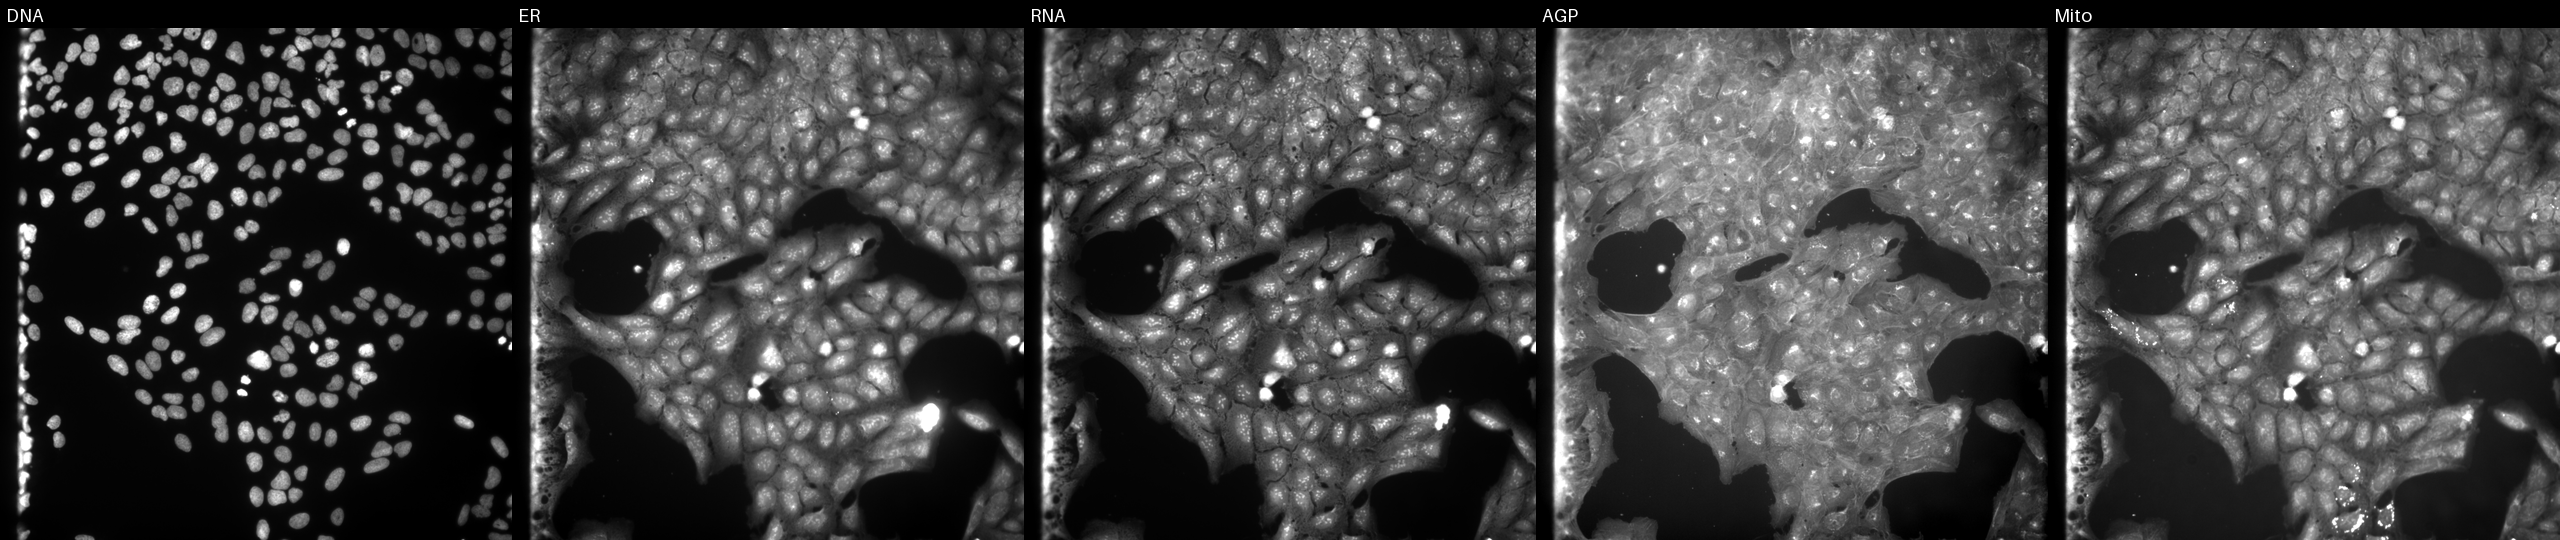
U2OS cells, Cell Painting assay, perturbed with a small-molecule compound (InChIKey KMJHXBOWEHPDFL-UHFFFAOYSA-N) (JUMP id JCP2022_045555). Panels show, left to right, DNA, ER, RNA, AGP, and Mito. Each panel is percentile-stretched 16-bit fluorescence. Source 9, plate GR00003381, well D11.